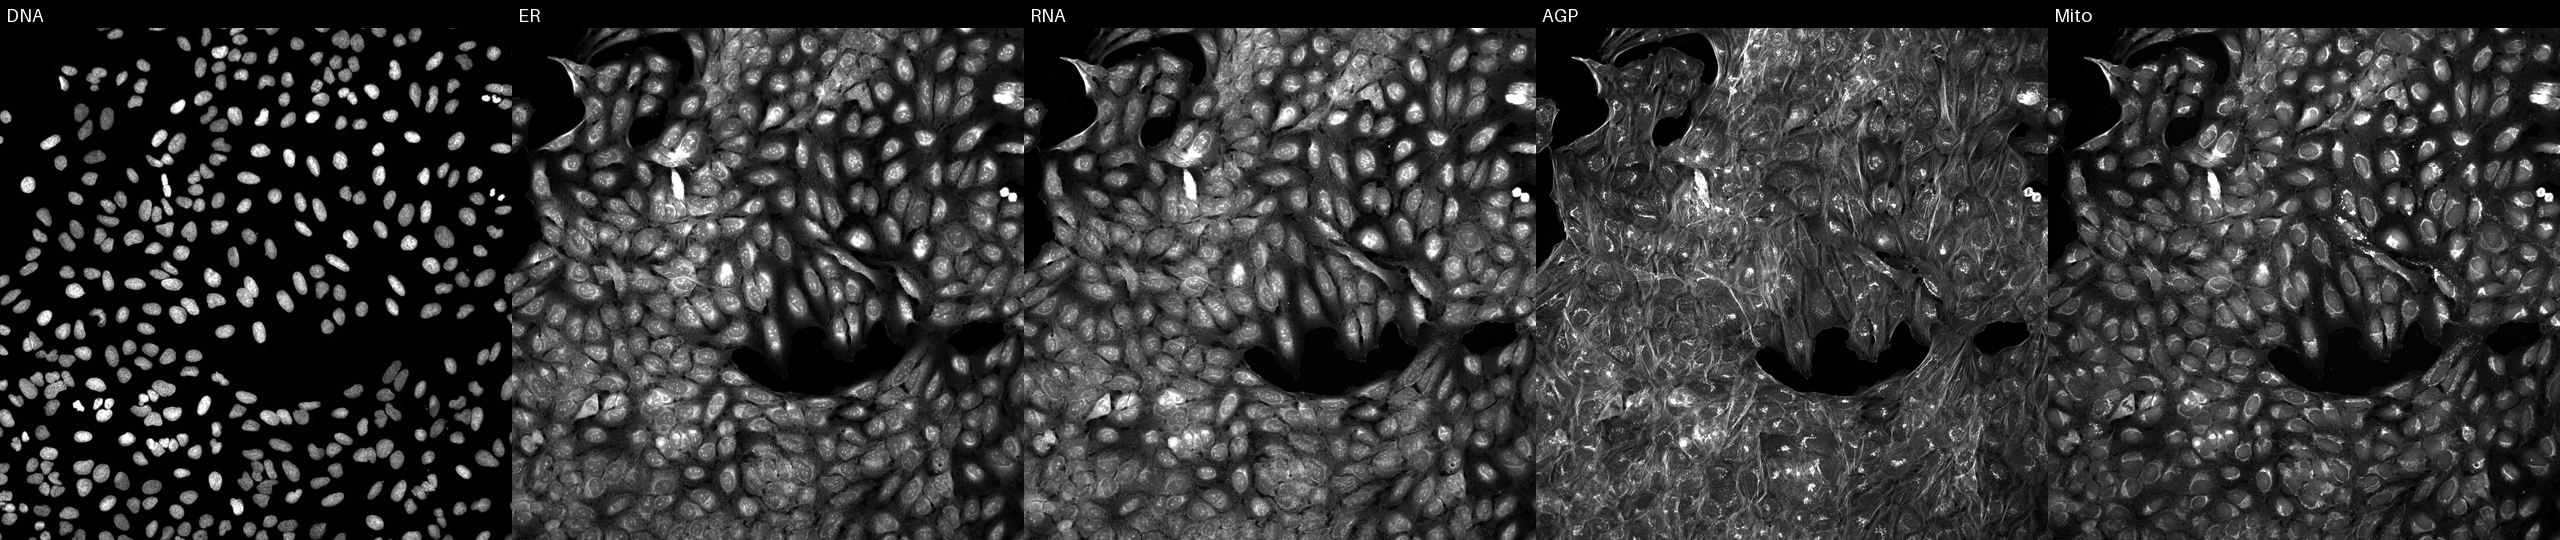
U2OS cells, Cell Painting assay, perturbed with a small-molecule compound (InChIKey LXDRRTBMOKMUSX-UHFFFAOYSA-N) (JUMP id JCP2022_052287). Channels (left→right): DNA, ER, RNA, AGP, and Mito. Each panel is percentile-stretched 16-bit fluorescence.